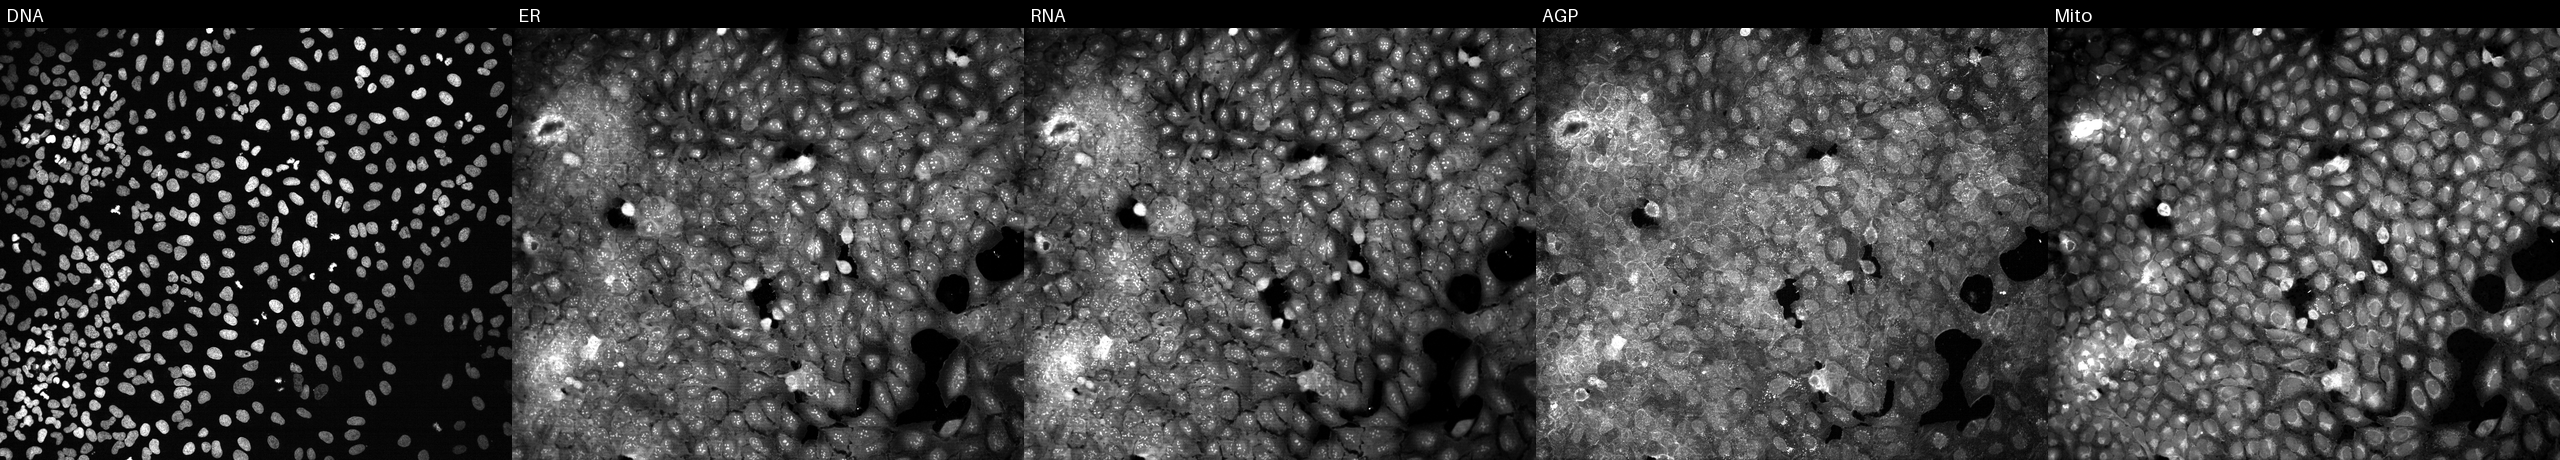
This image strip shows the five Cell Painting channels for a single field of U2OS cells with no CRISPR guide (negative control) (JUMP id JCP2022_800001). Panels show, left to right, Hoechst 33342, concanavalin A, SYTO 14, phalloidin and WGA, MitoTracker.